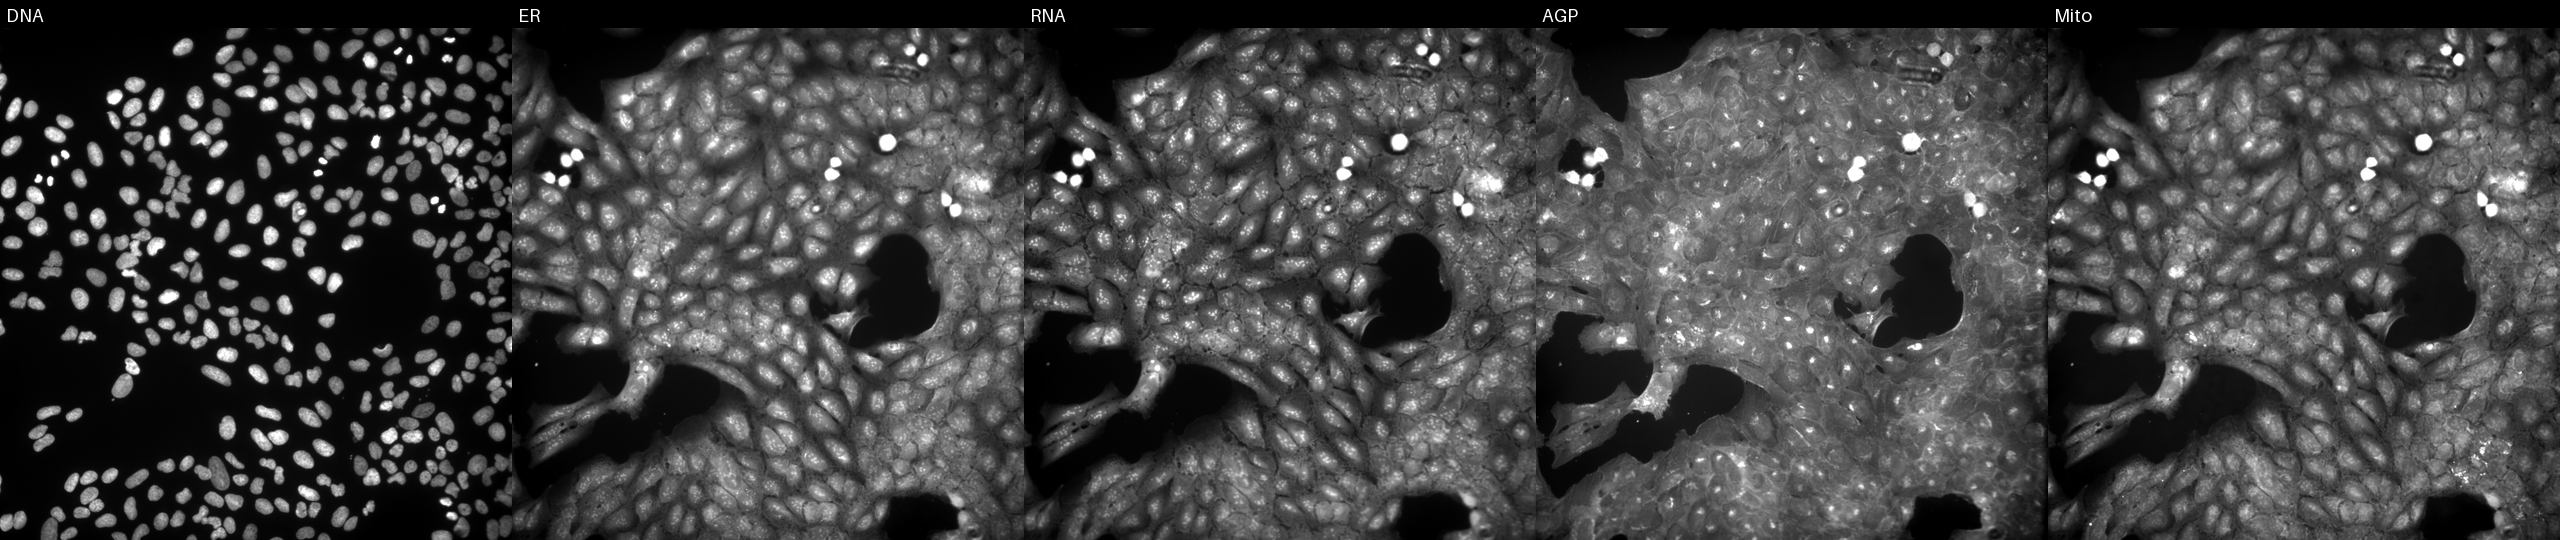
High-content fluorescence microscopy (Cell Painting). Cell line: U2OS. Perturbation: perturbed with a small-molecule compound (JUMP id JCP2022_017364). Channels (left→right): Hoechst 33342, concanavalin A, SYTO 14, phalloidin and WGA, MitoTracker. Source 9, plate GR00003381, well Y30.